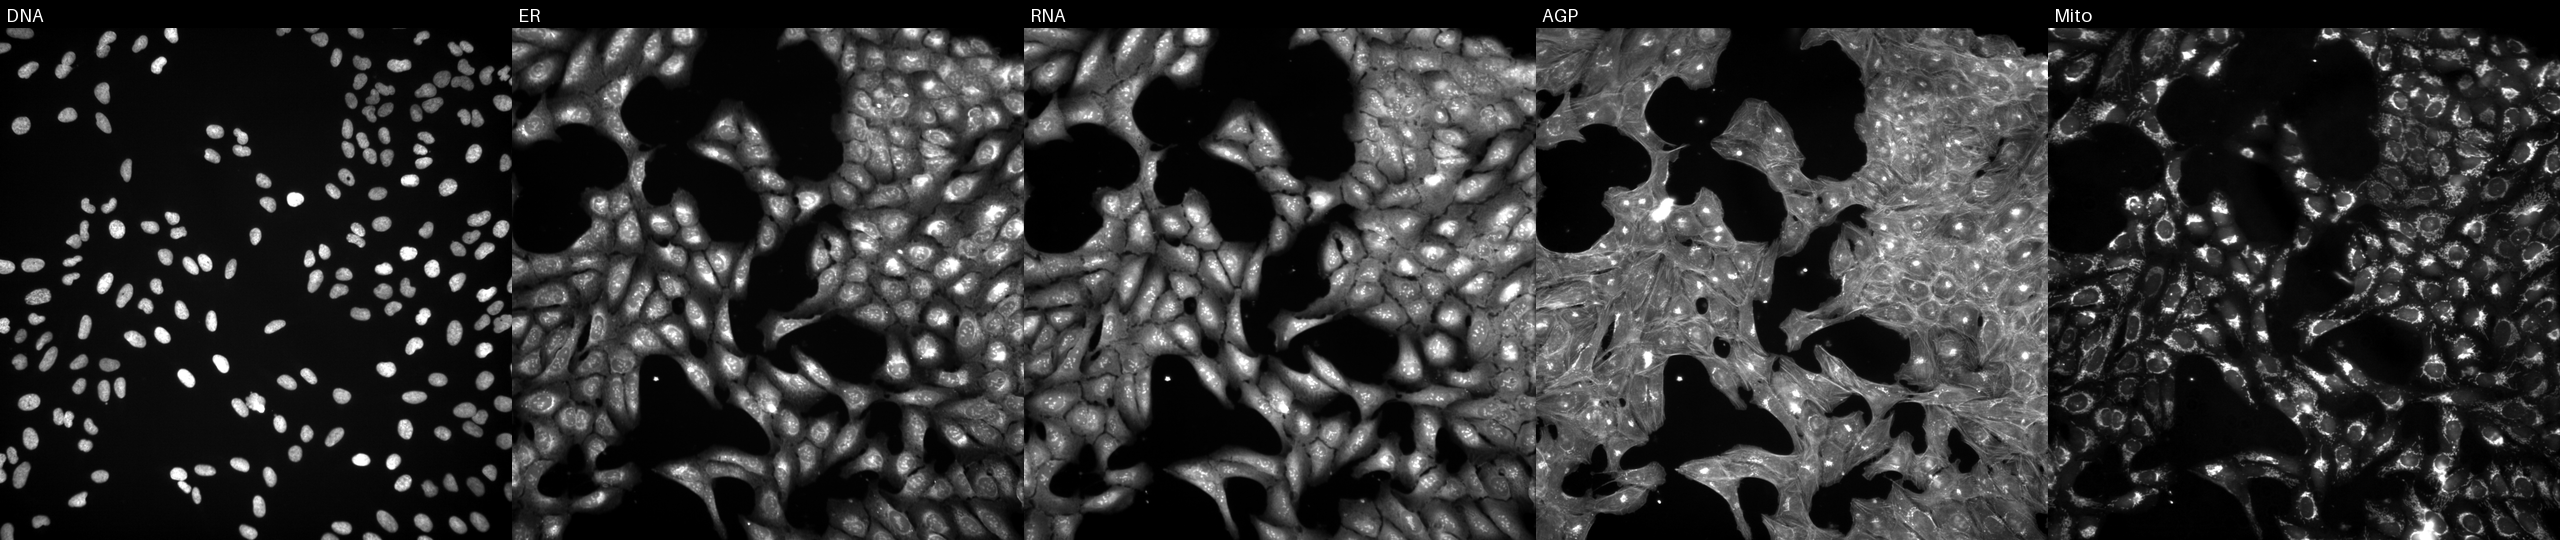
JUMP Cell Painting — TARGET2 plate. U2OS cells treated with DMSO vehicle only (negative control). Channels (left→right): DNA, ER, RNA, AGP, and Mito.